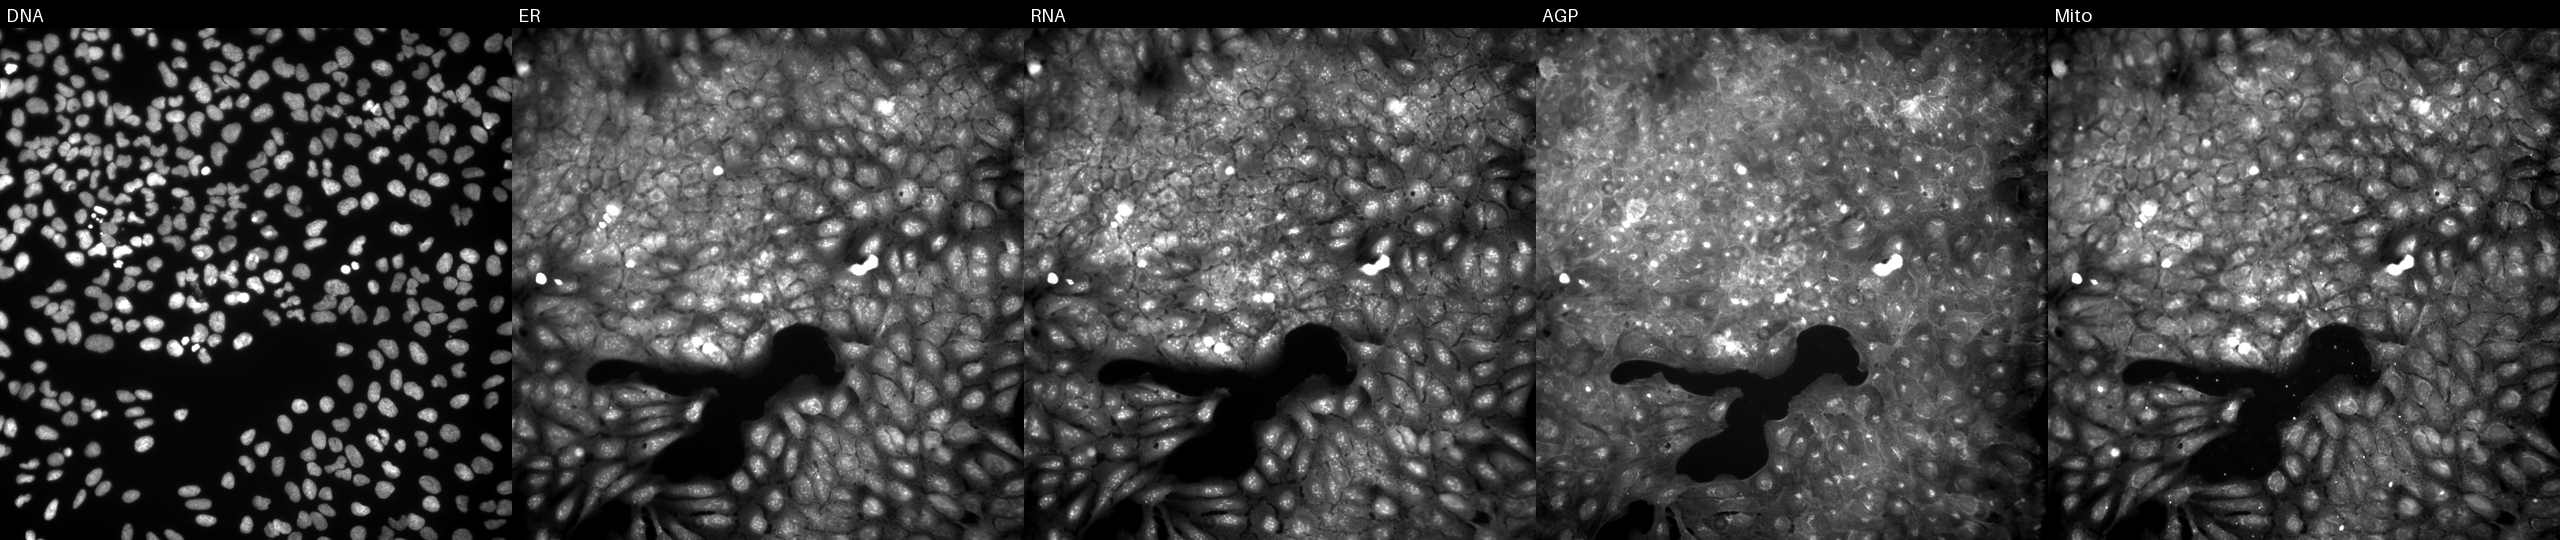
Panels show, left to right, DNA, ER, RNA, AGP, and Mito. U2OS osteosarcoma cells exposed to a small-molecule compound (InChIKey LLWTVMUXDKOSCA-UHFFFAOYSA-N). Cell Painting assay, JUMP-CP dataset.